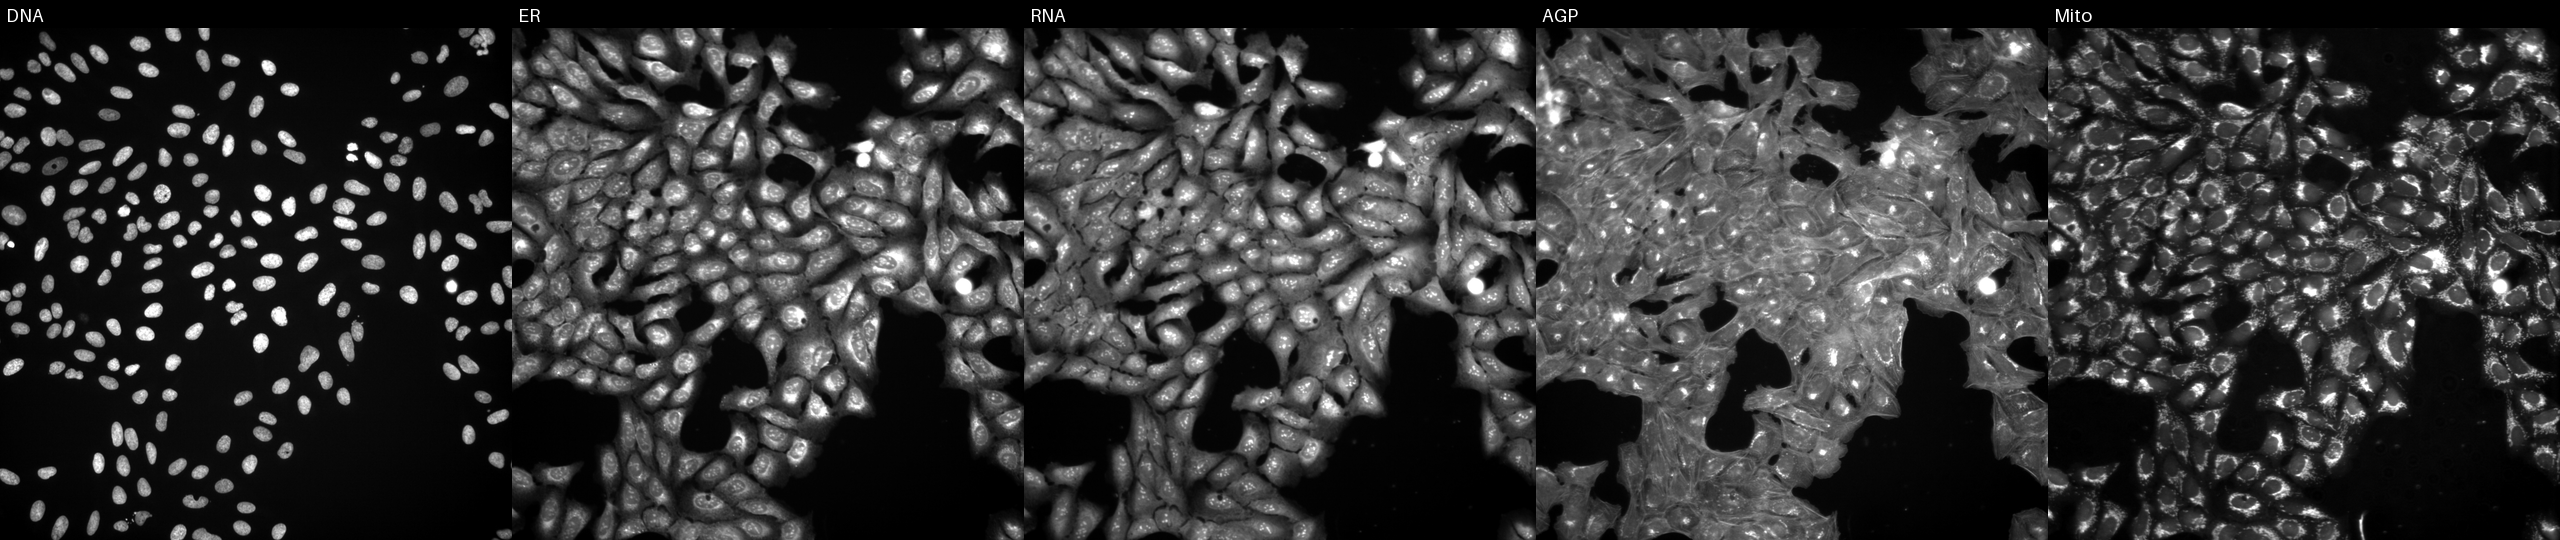
Five-channel Cell Painting image of U2OS cells treated with a small-molecule compound (InChIKey ZYOUJZMRHKGFLP-UHFFFAOYSA-N) (JUMP id JCP2022_116504). Channels (left→right): DNA, ER, RNA, AGP, and Mito.